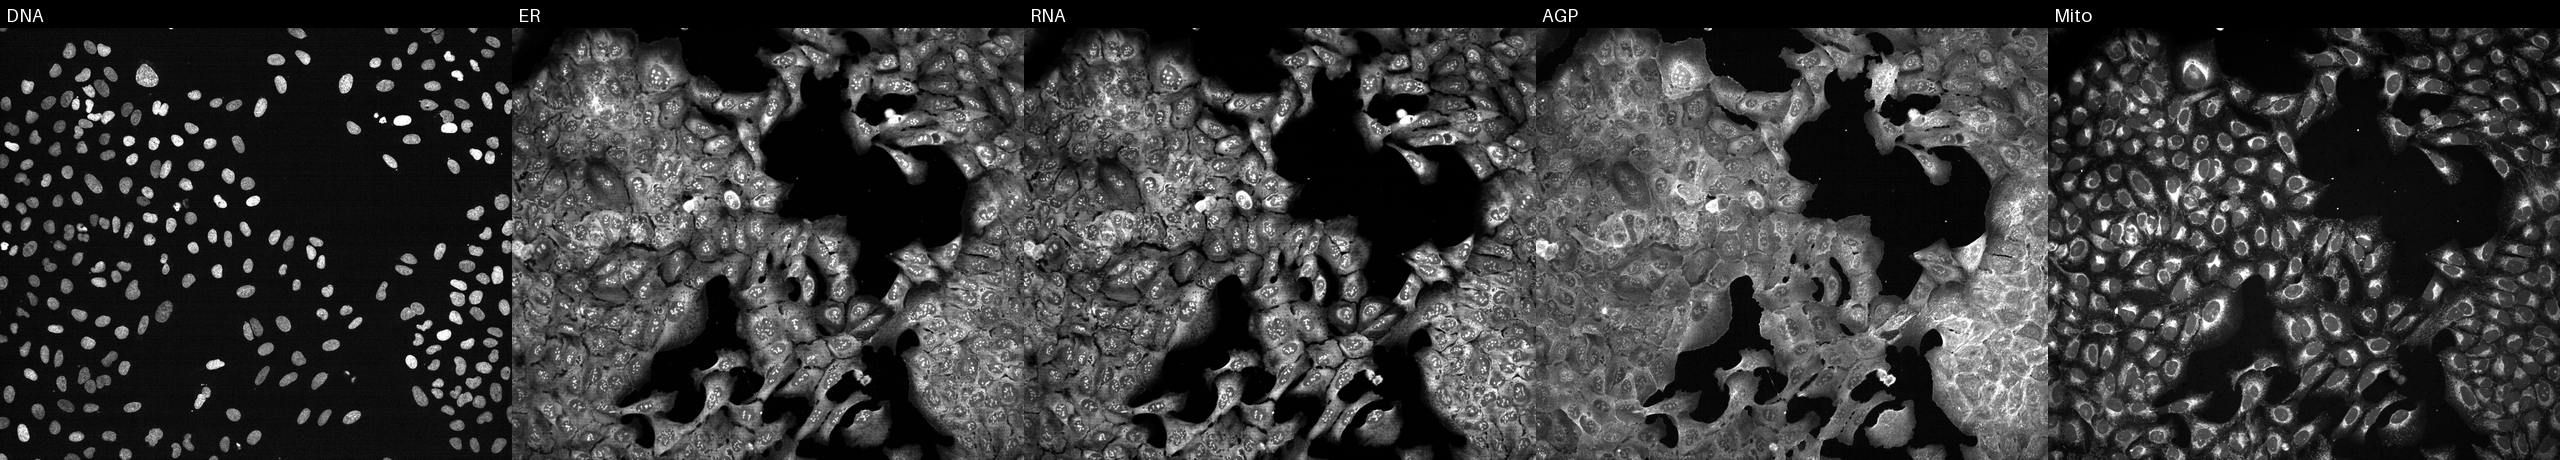
U2OS cells, Cell Painting assay, following CRISPR knockout of GNAS. The five panels, left to right, show DNA, ER, RNA, AGP, and Mito. Each panel is percentile-stretched 16-bit fluorescence.